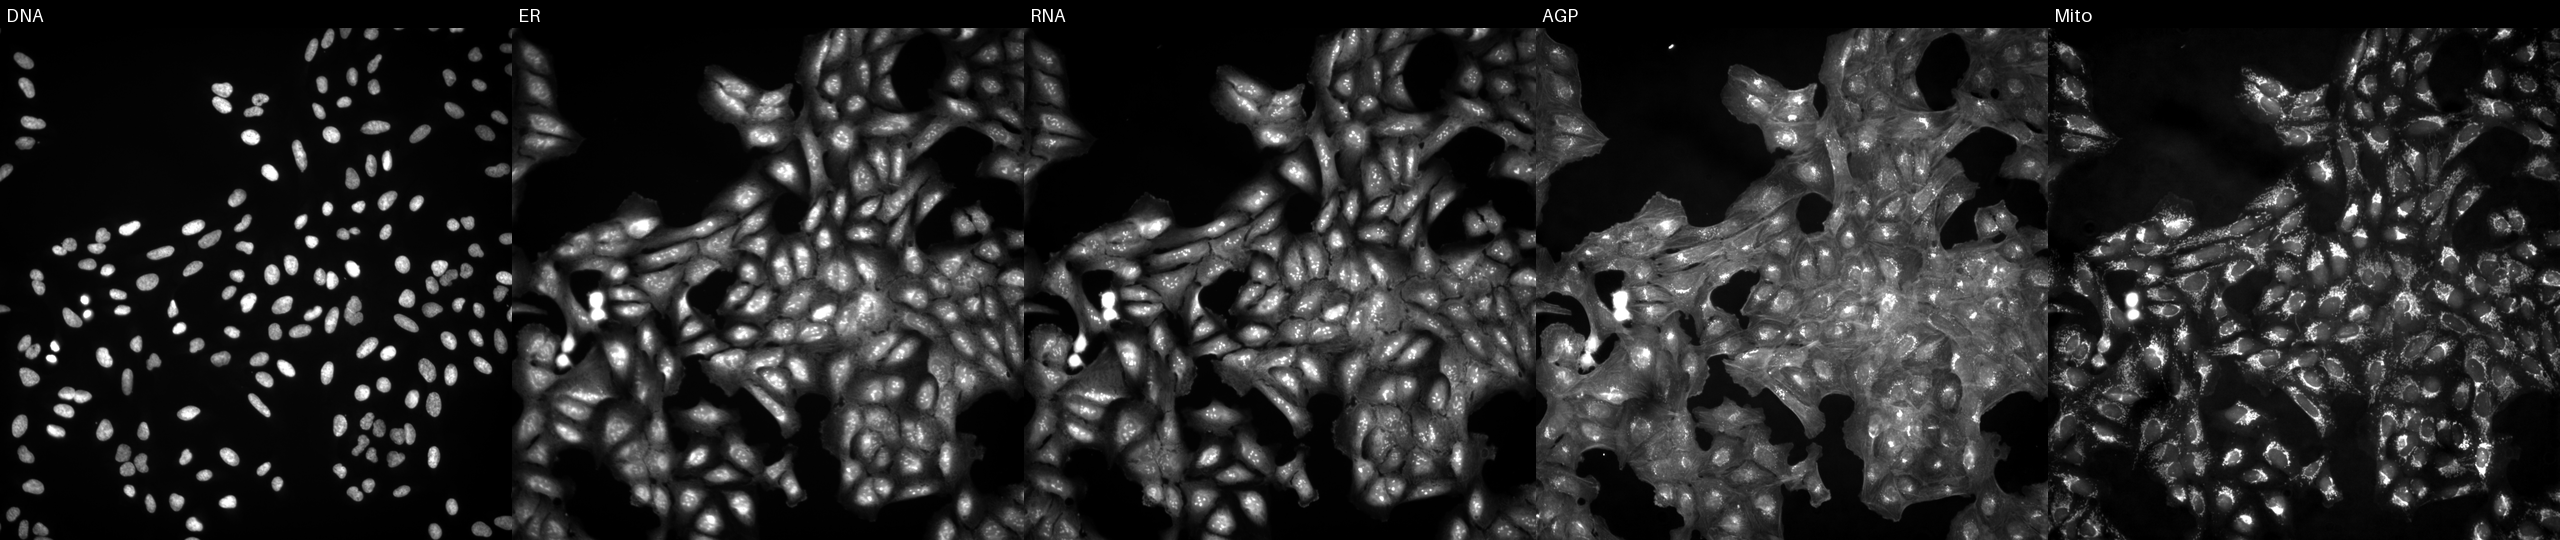
Five-channel Cell Painting image of U2OS cells in an empty control well (no perturbation). Panels show, left to right, Hoechst 33342, concanavalin A, SYTO 14, phalloidin and WGA, MitoTracker. Source 4, plate BR00123946, well P04.